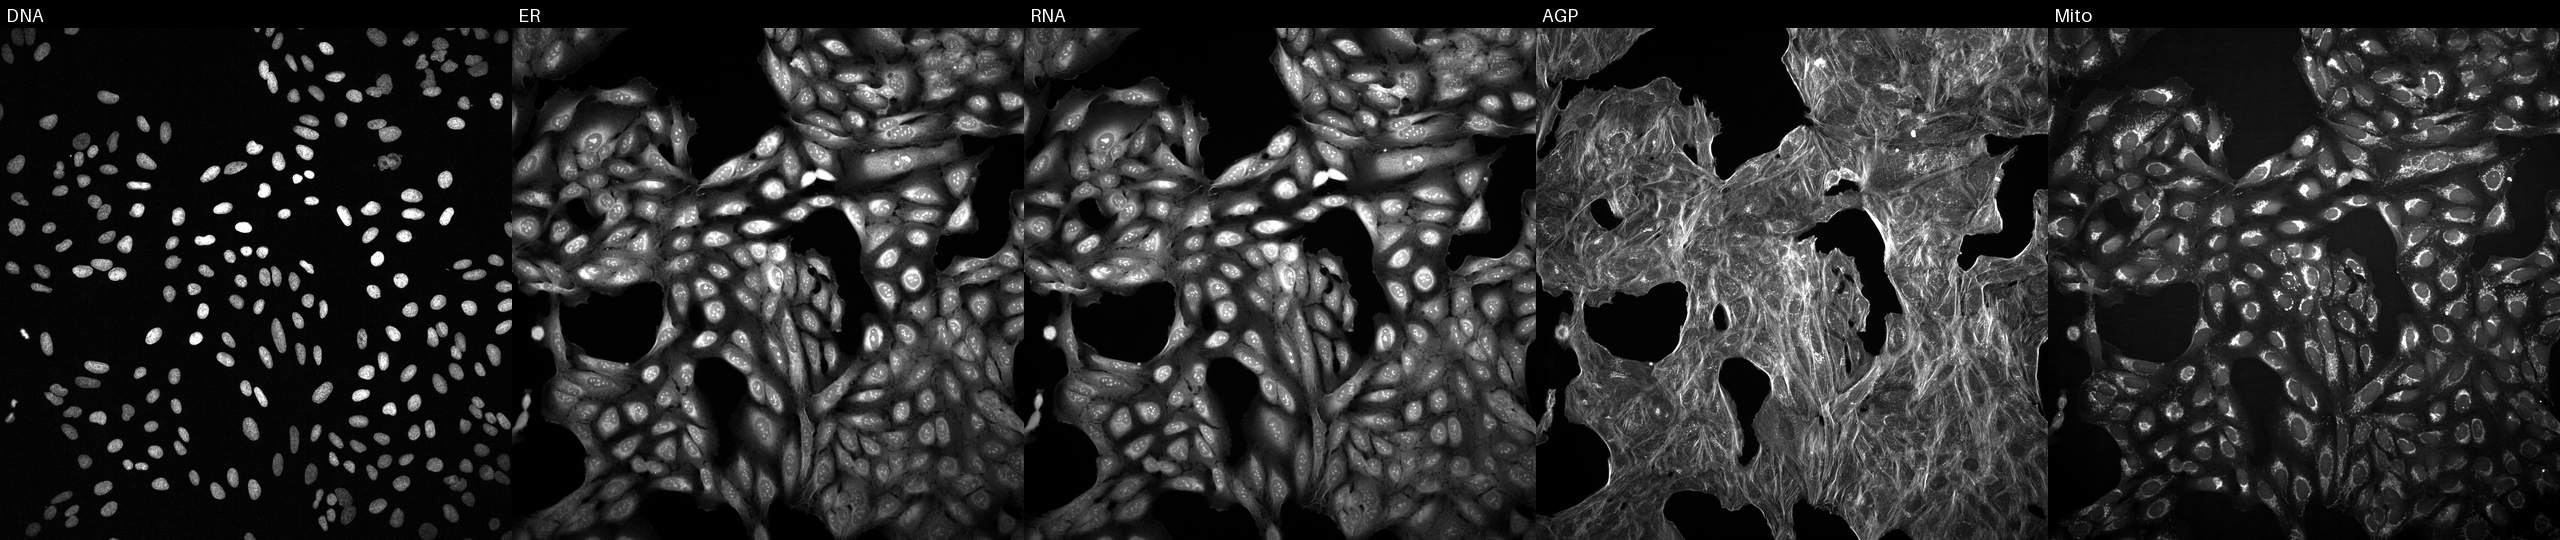
The five panels, left to right, show DNA, ER, RNA, AGP, and Mito. U2OS osteosarcoma cells perturbed with a small-molecule compound (InChIKey BWJLWRNWROZVQU-UHFFFAOYSA-N) [SMILES: COc1ccccc1NS(=O)(=O)c1ccc(Oc2ccc([N+](=O)[O-])cc2)cc1]. Cell Painting assay, JUMP-CP dataset. Source 2, plate 1053601756, well O11.